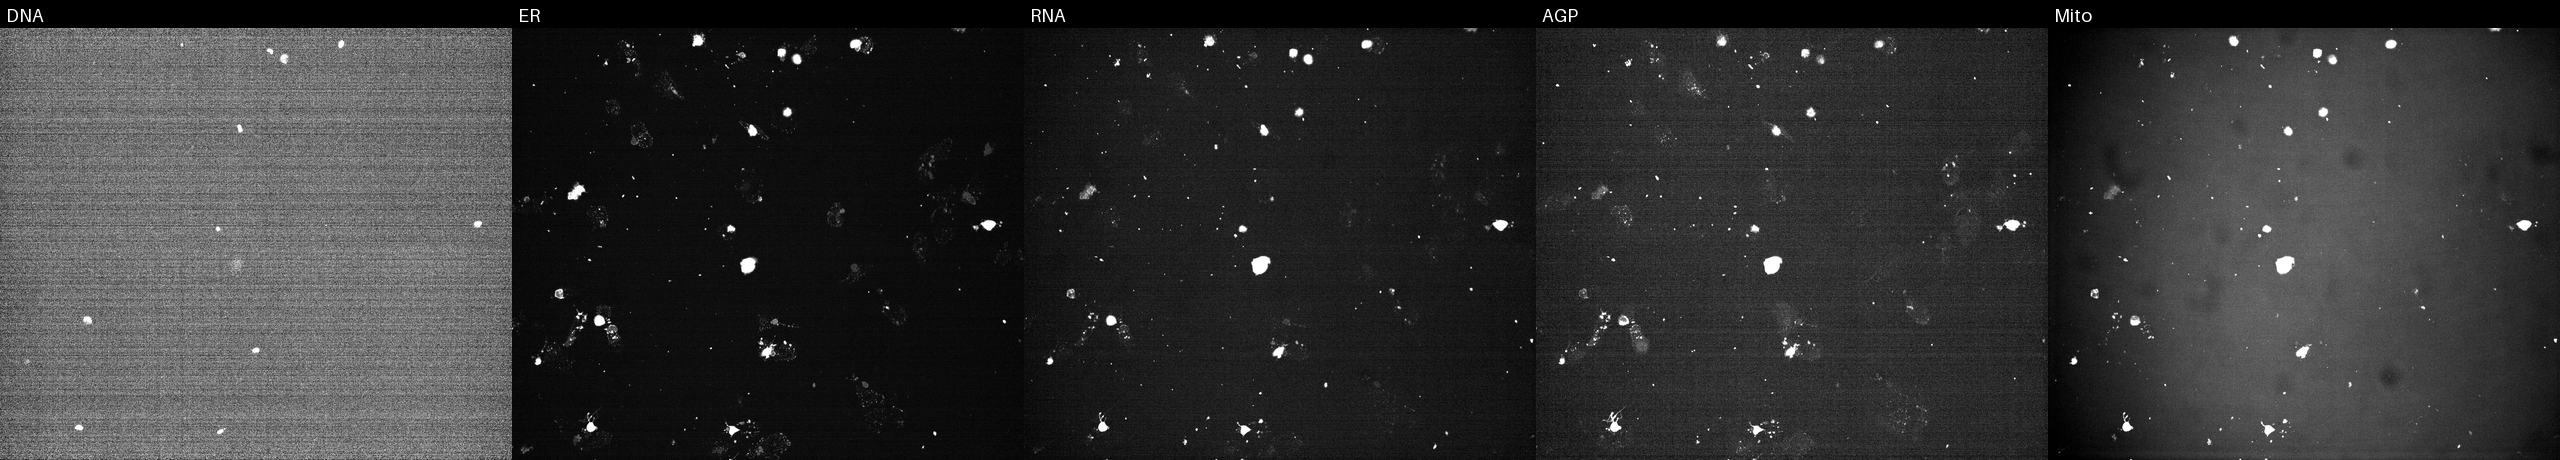
From left to right: DNA (nuclei); ER (endoplasmic reticulum); RNA (nucleoli and cytoplasmic RNA); AGP (actin cytoskeleton, Golgi, and plasma membrane); Mito (mitochondria). U2OS osteosarcoma cells perturbed with a small-molecule compound [SMILES: Cc1cc(N=c2[nH]cc(Cl)c(=Nc3ccccc3S(=O)(=O)C(C)C)[nH]2)c(OC(C)C)cc1C1CCNCC1] (JUMP id JCP2022_093480). Cell Painting assay, JUMP-CP dataset. Source 7, plate CP1-SC1-25, well J19.